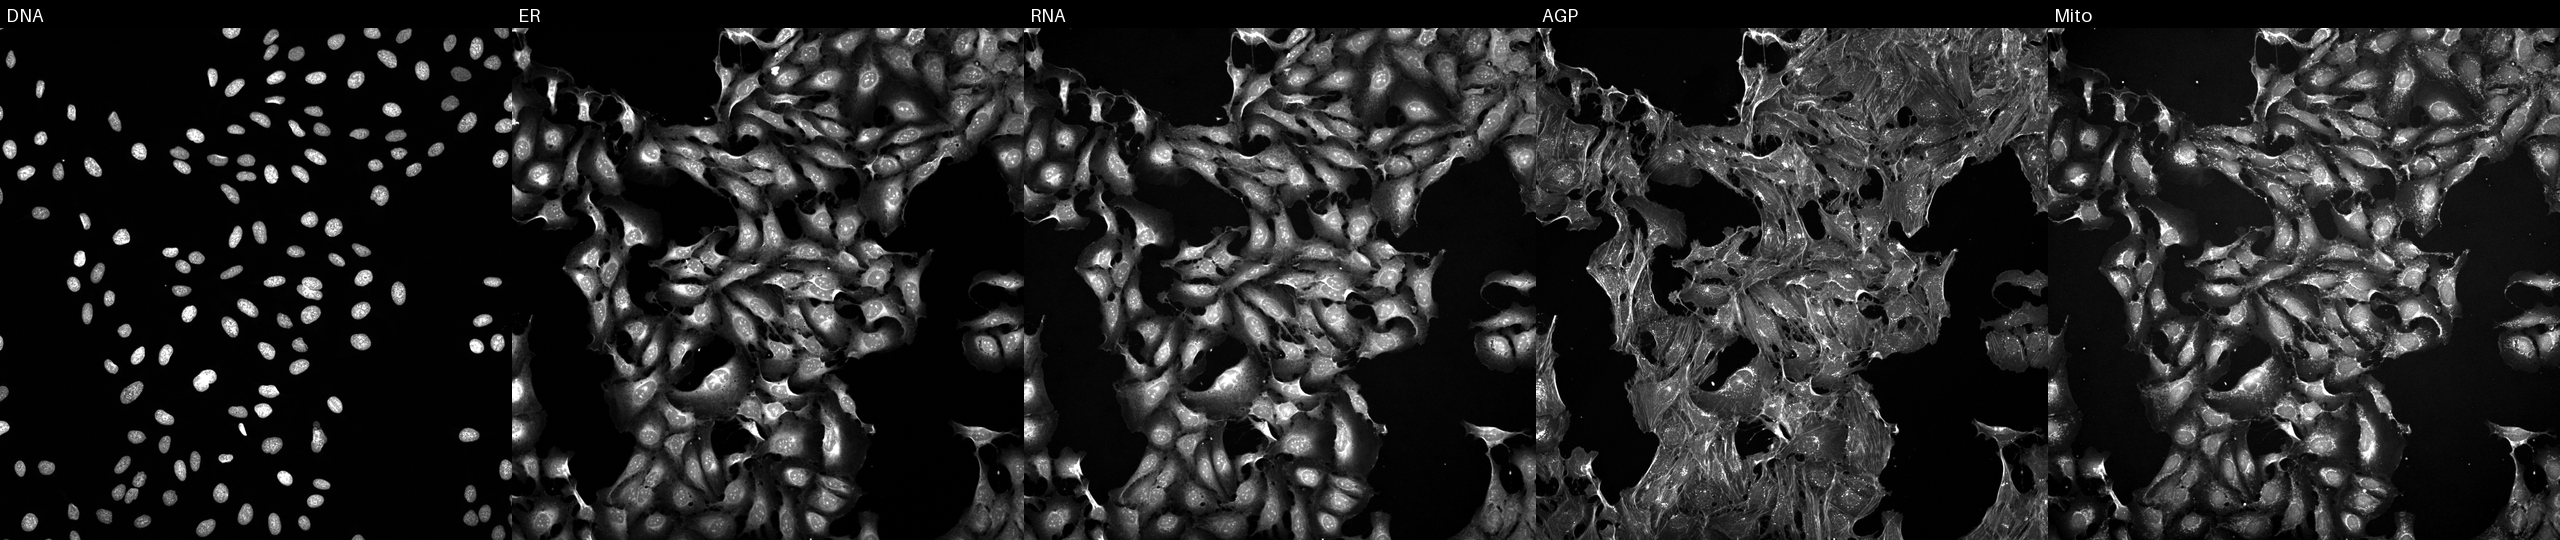
Channels (left→right): DNA, ER, RNA, AGP, and Mito. U2OS osteosarcoma cells treated with FK-866 (positive-control compound) (JUMP id JCP2022_046054). Cell Painting assay, JUMP-CP dataset. Source 5, plate ACPJUM051, well D19.